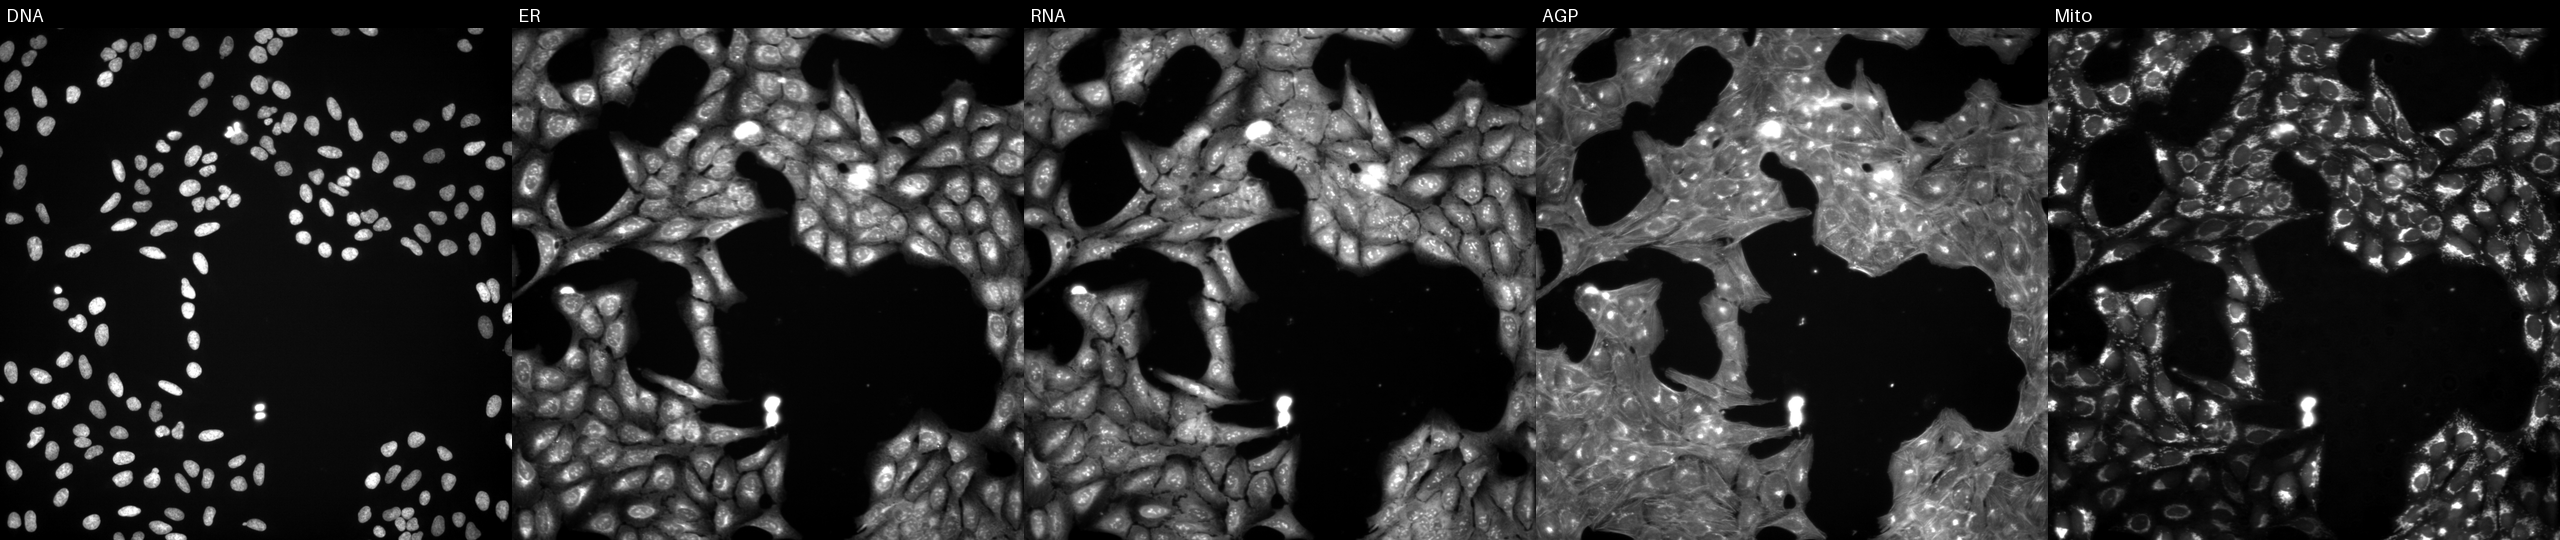
High-content fluorescence microscopy (Cell Painting). Cell line: U2OS. Perturbation: perturbed with a small-molecule compound. The five panels, left to right, show Hoechst 33342, concanavalin A, SYTO 14, phalloidin and WGA, MitoTracker. Source 3, plate BR5867b3, well G12.